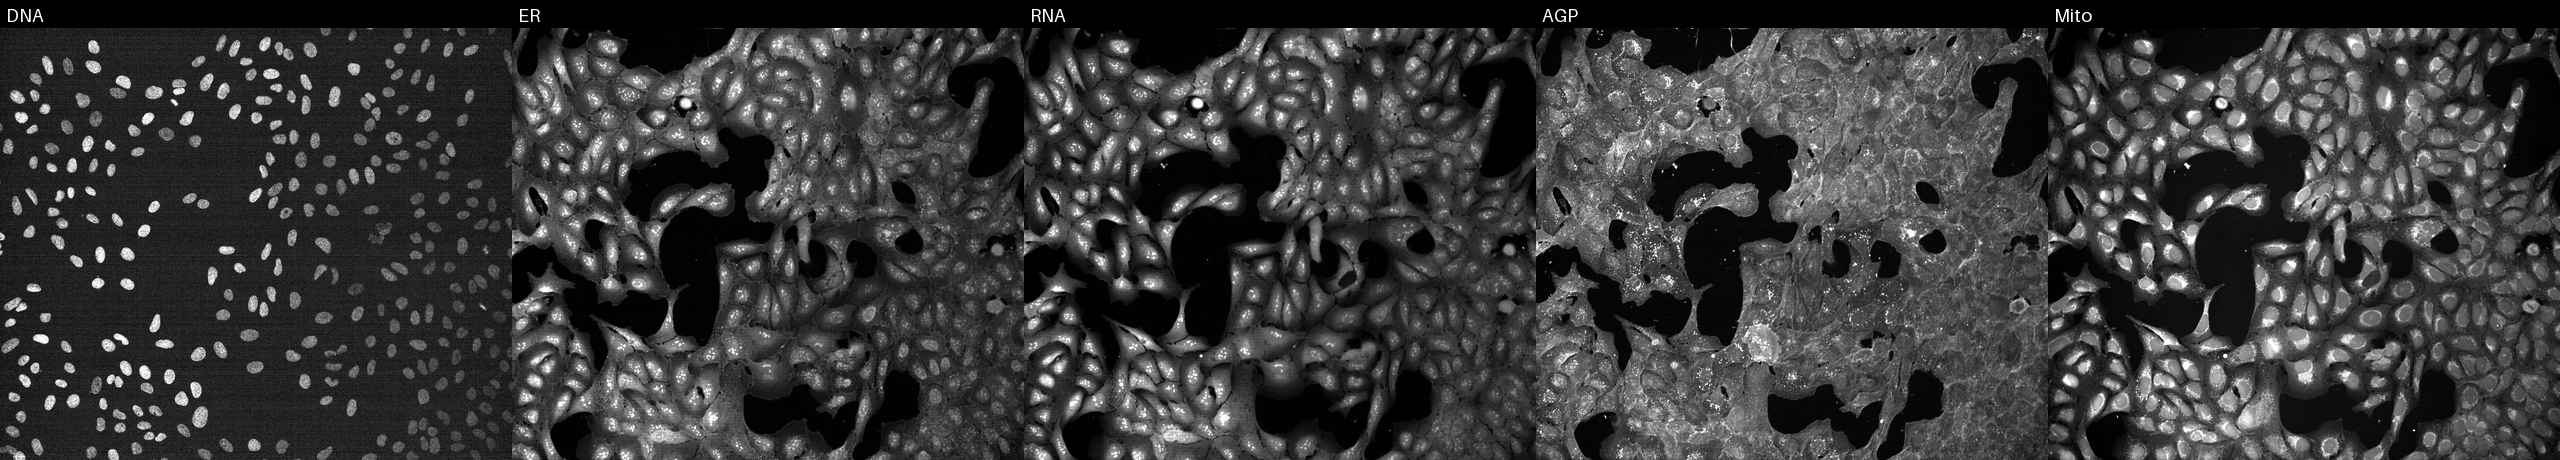
U2OS cells, Cell Painting assay, exposed to a small-molecule compound (InChIKey CDJNNOJINJAXPV-UHFFFAOYSA-N). From left to right: DNA, ER, RNA, AGP, and Mito. Each panel is percentile-stretched 16-bit fluorescence.